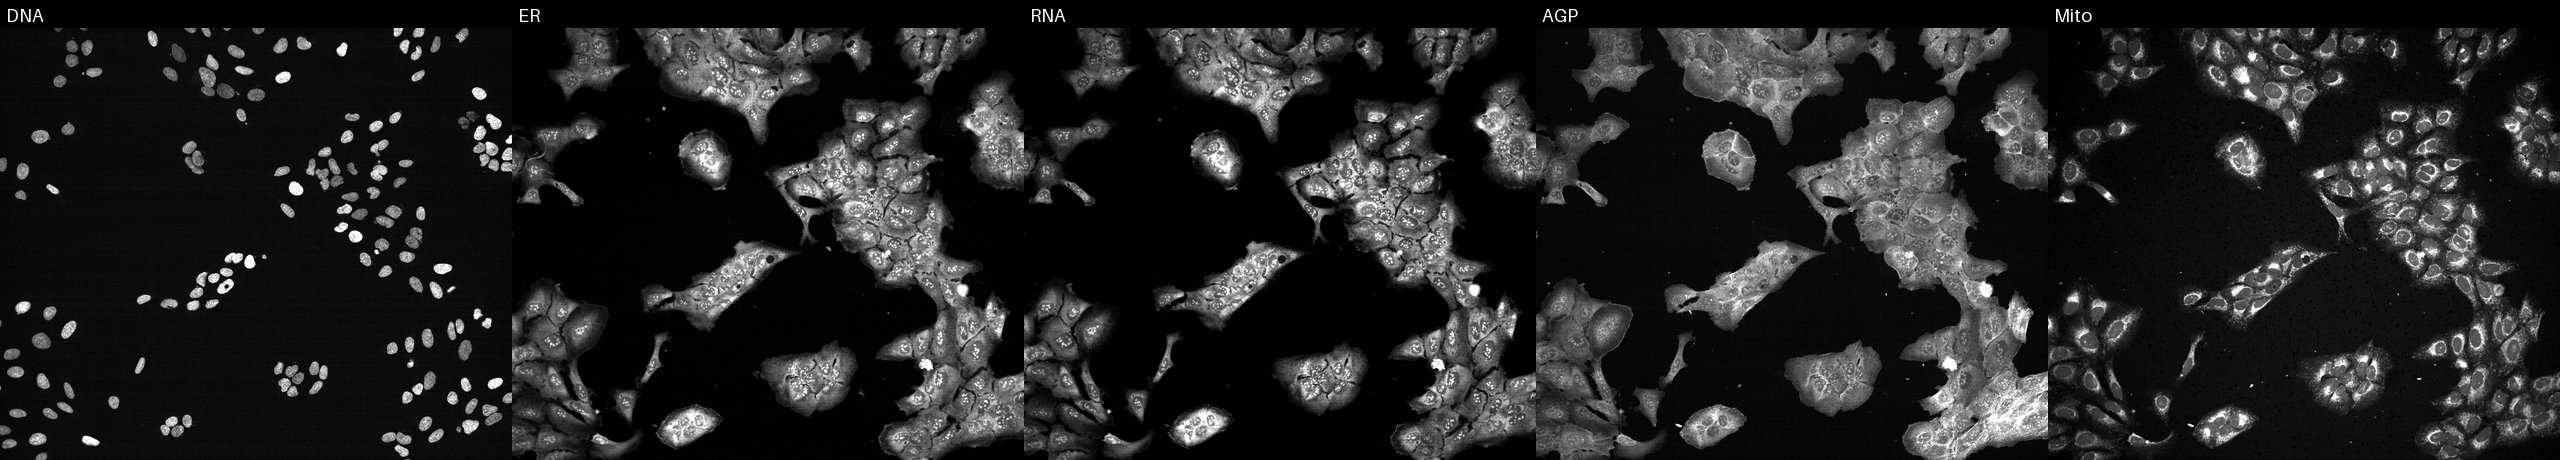
This image strip shows the five Cell Painting channels for a single field of U2OS cells CRISPR-edited to disrupt UGT2A3. Channels (left→right): DNA, ER, RNA, AGP, and Mito.